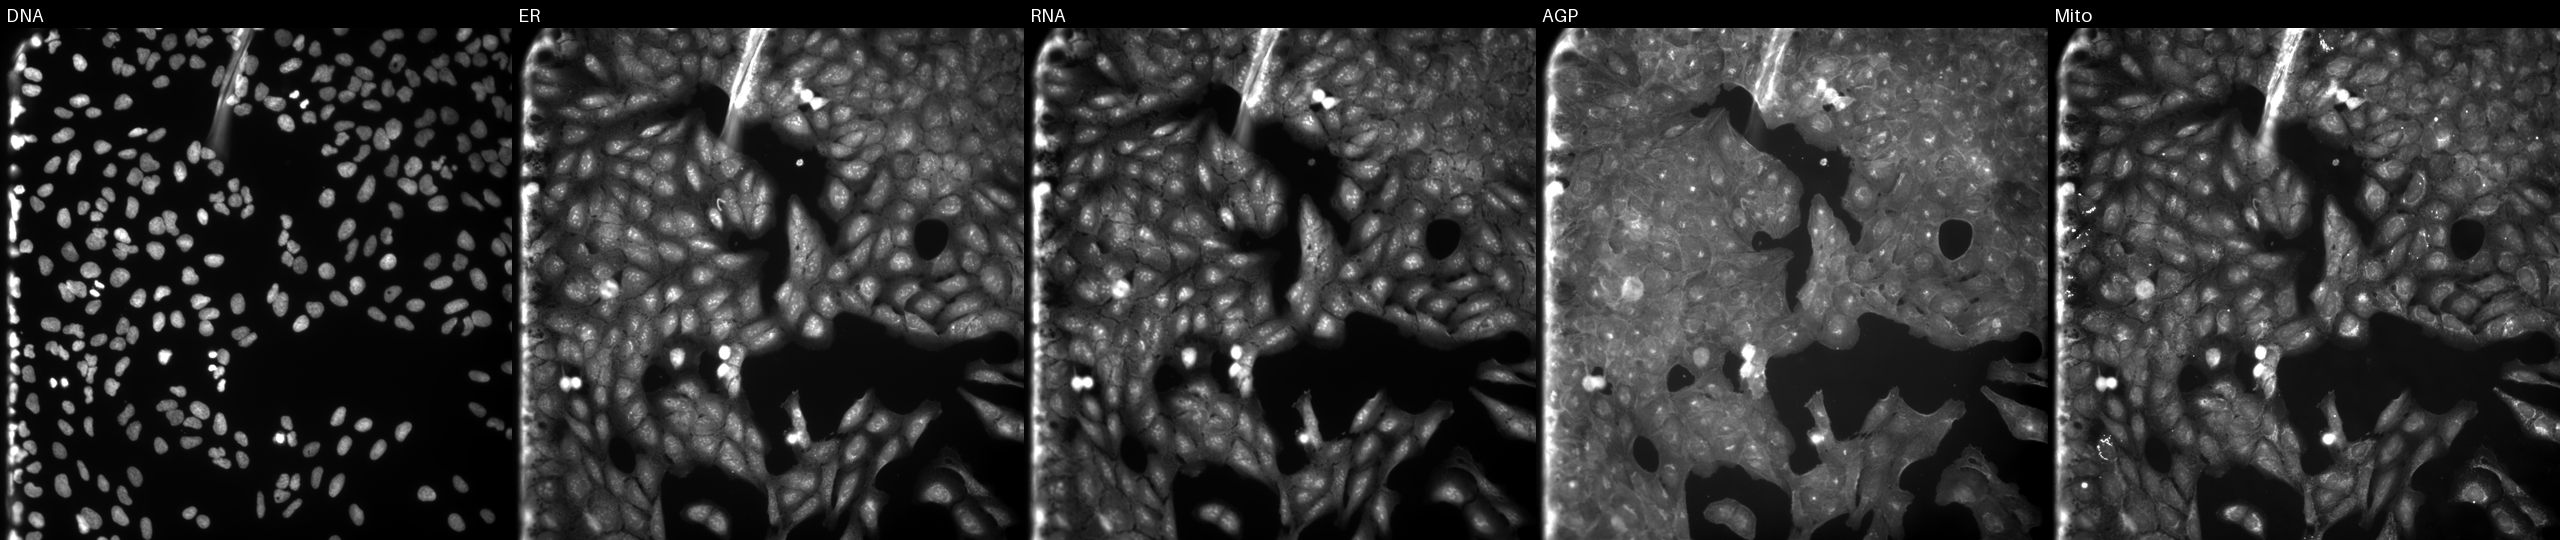
JUMP Cell Painting — COMPOUND plate. U2OS cells treated with a small-molecule compound (InChIKey AQYAETCOFPRBGR-UHFFFAOYSA-N) [SMILES: CCCC(=O)Nc1ccc(-c2nc3ncccc3o2)cc1] (JUMP id JCP2022_003237). Channels (left→right): DNA (nuclei); ER (endoplasmic reticulum); RNA (nucleoli and cytoplasmic RNA); AGP (actin cytoskeleton, Golgi, and plasma membrane); Mito (mitochondria).